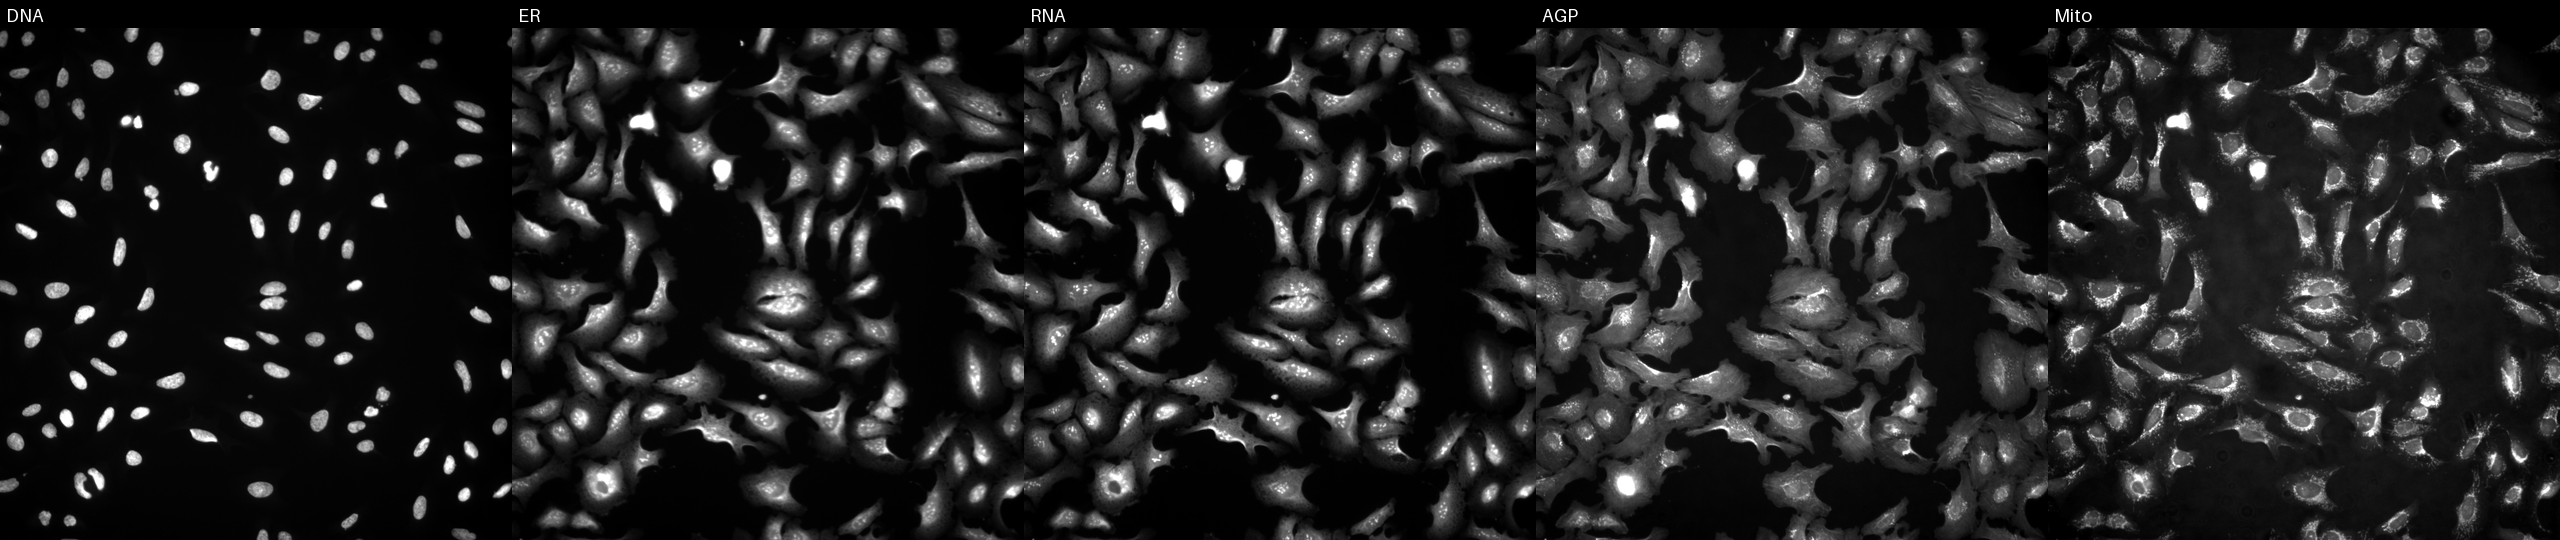
JUMP Cell Painting — ORF plate. U2OS cells with HJURP overexpressed (ORF). The five panels, left to right, show DNA (nuclei); ER (endoplasmic reticulum); RNA (nucleoli and cytoplasmic RNA); AGP (actin cytoskeleton, Golgi, and plasma membrane); Mito (mitochondria). Source 4, plate BR00124787, well H01.